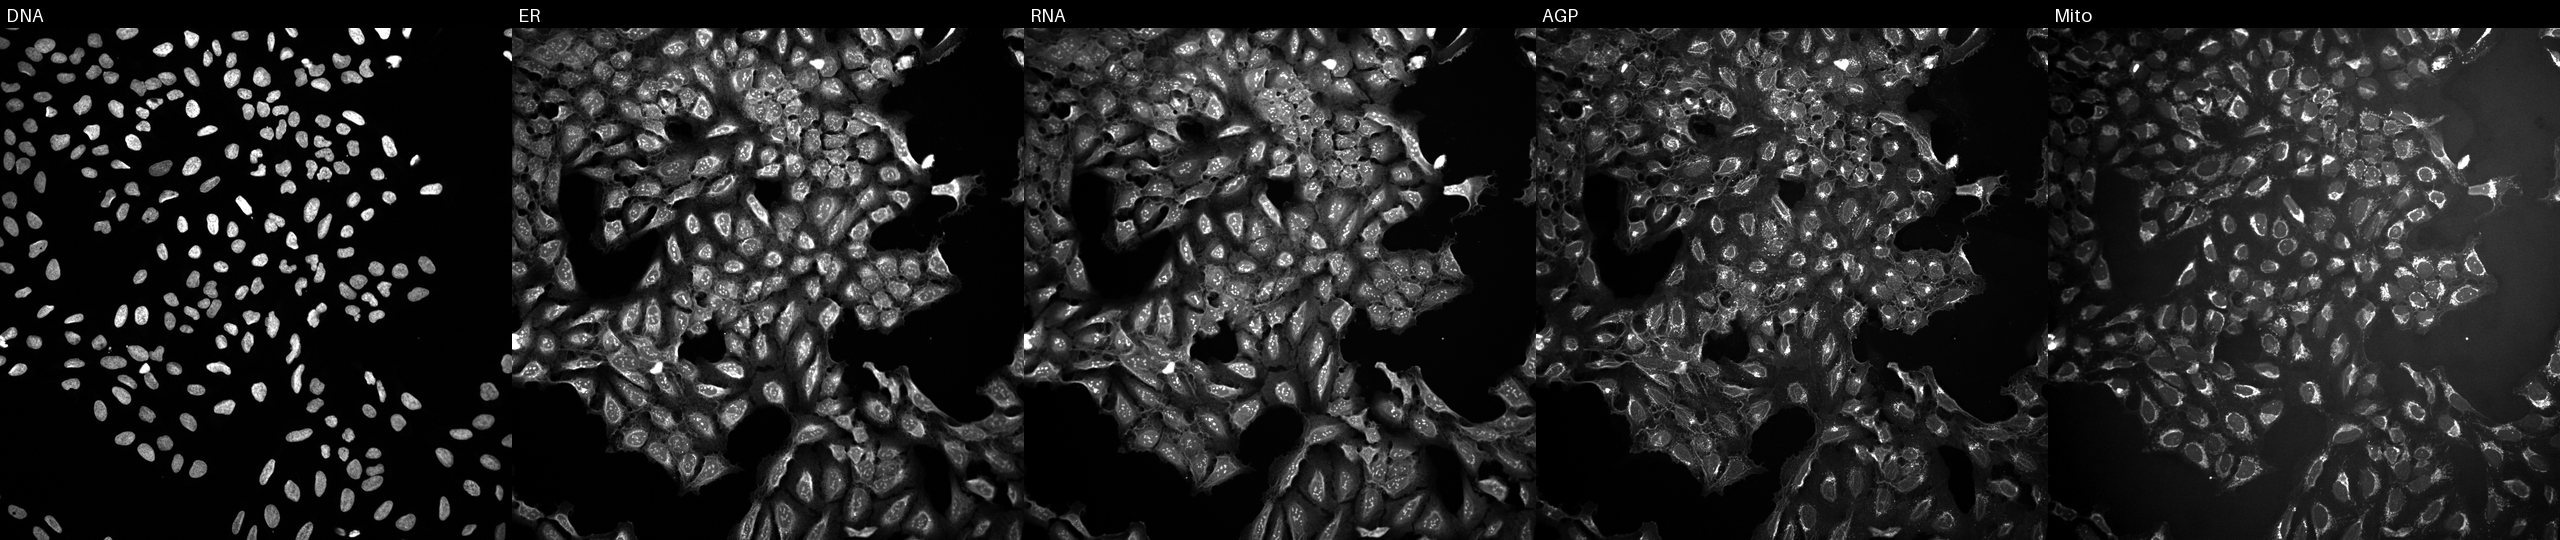
JUMP Cell Painting — TARGET2 plate. U2OS cells perturbed with a small-molecule compound (InChIKey TZDUHAJSIBHXDL-UHFFFAOYSA-N). Channels (left→right): DNA (nuclei); ER (endoplasmic reticulum); RNA (nucleoli and cytoplasmic RNA); AGP (actin cytoskeleton, Golgi, and plasma membrane); Mito (mitochondria). Source 10, plate Dest210803-153958, well O18.